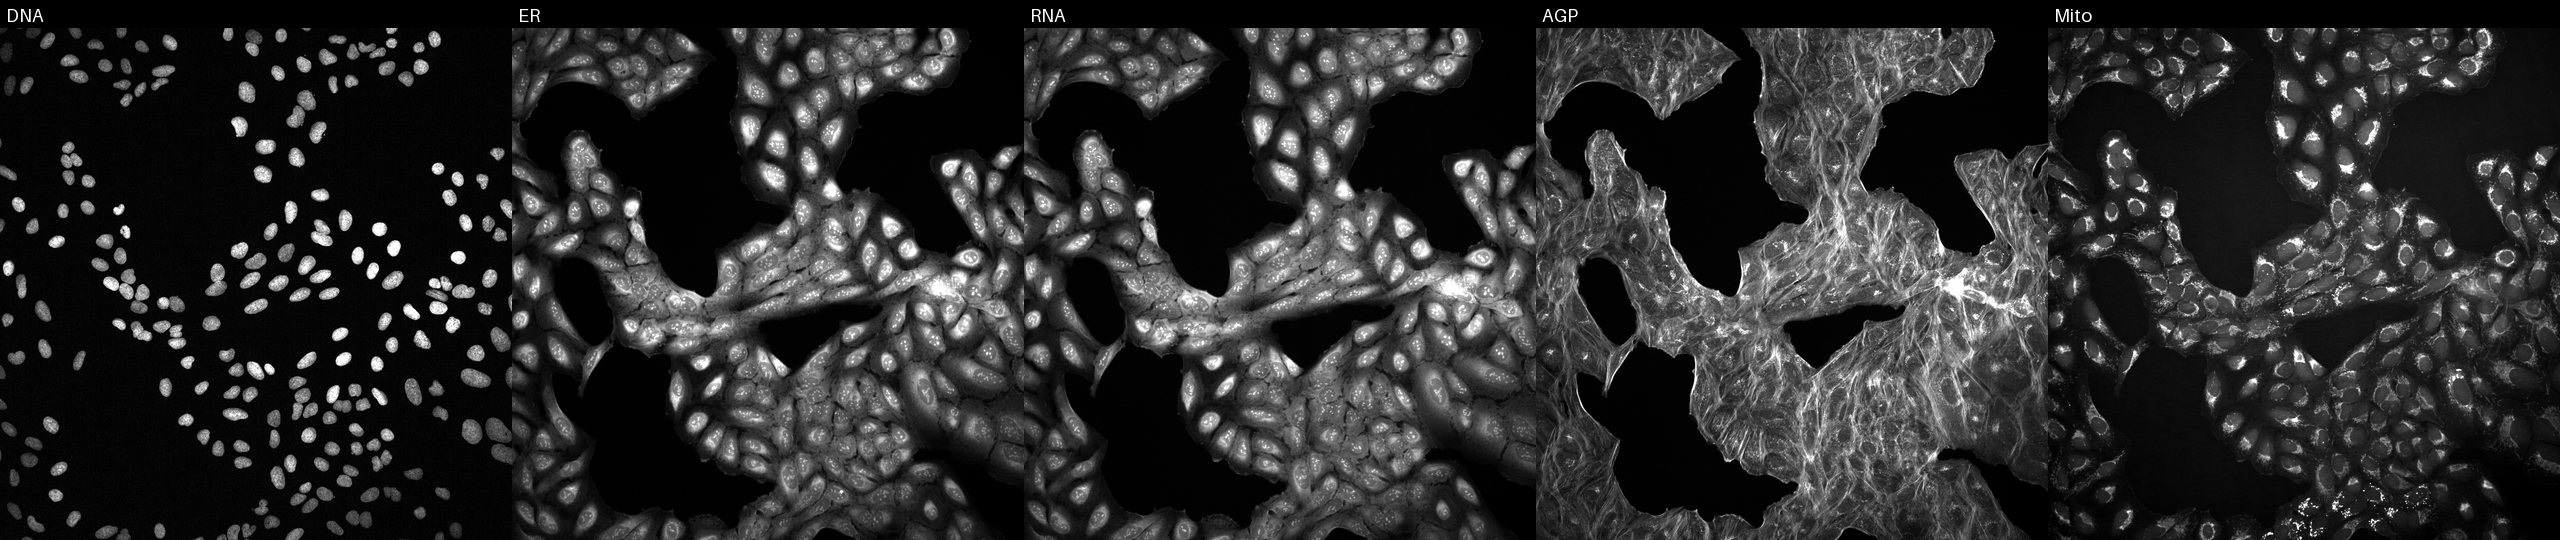
JUMP Cell Painting — COMPOUND plate. U2OS cells with an unidentified perturbation (not annotated in JUMP metadata). From left to right: DNA, ER, RNA, AGP, and Mito.